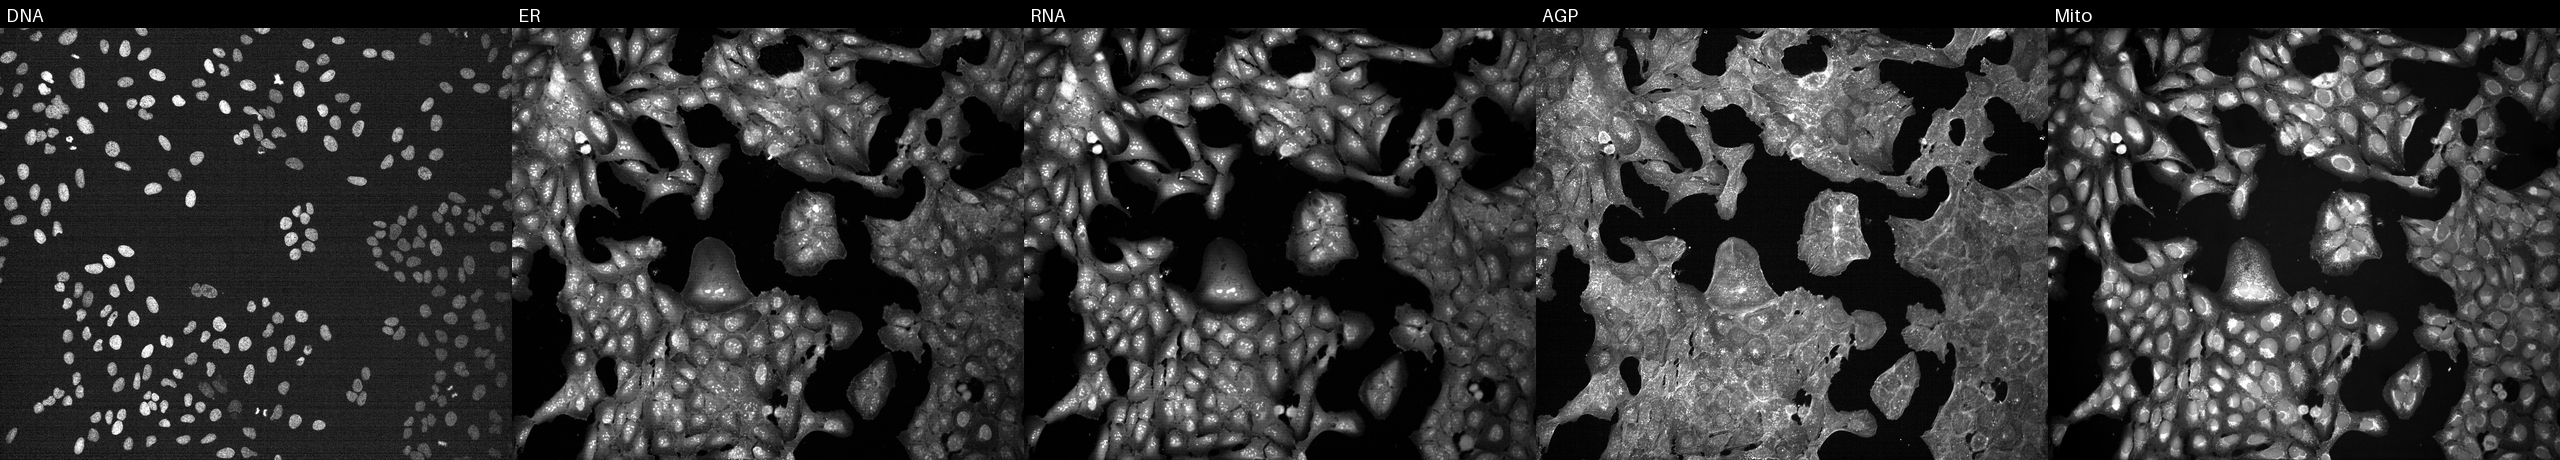
From left to right: DNA, ER, RNA, AGP, and Mito. U2OS osteosarcoma cells treated with DMSO vehicle only (negative control). Cell Painting assay, JUMP-CP dataset. Source 7, plate CP1-SC1-25, well H18.